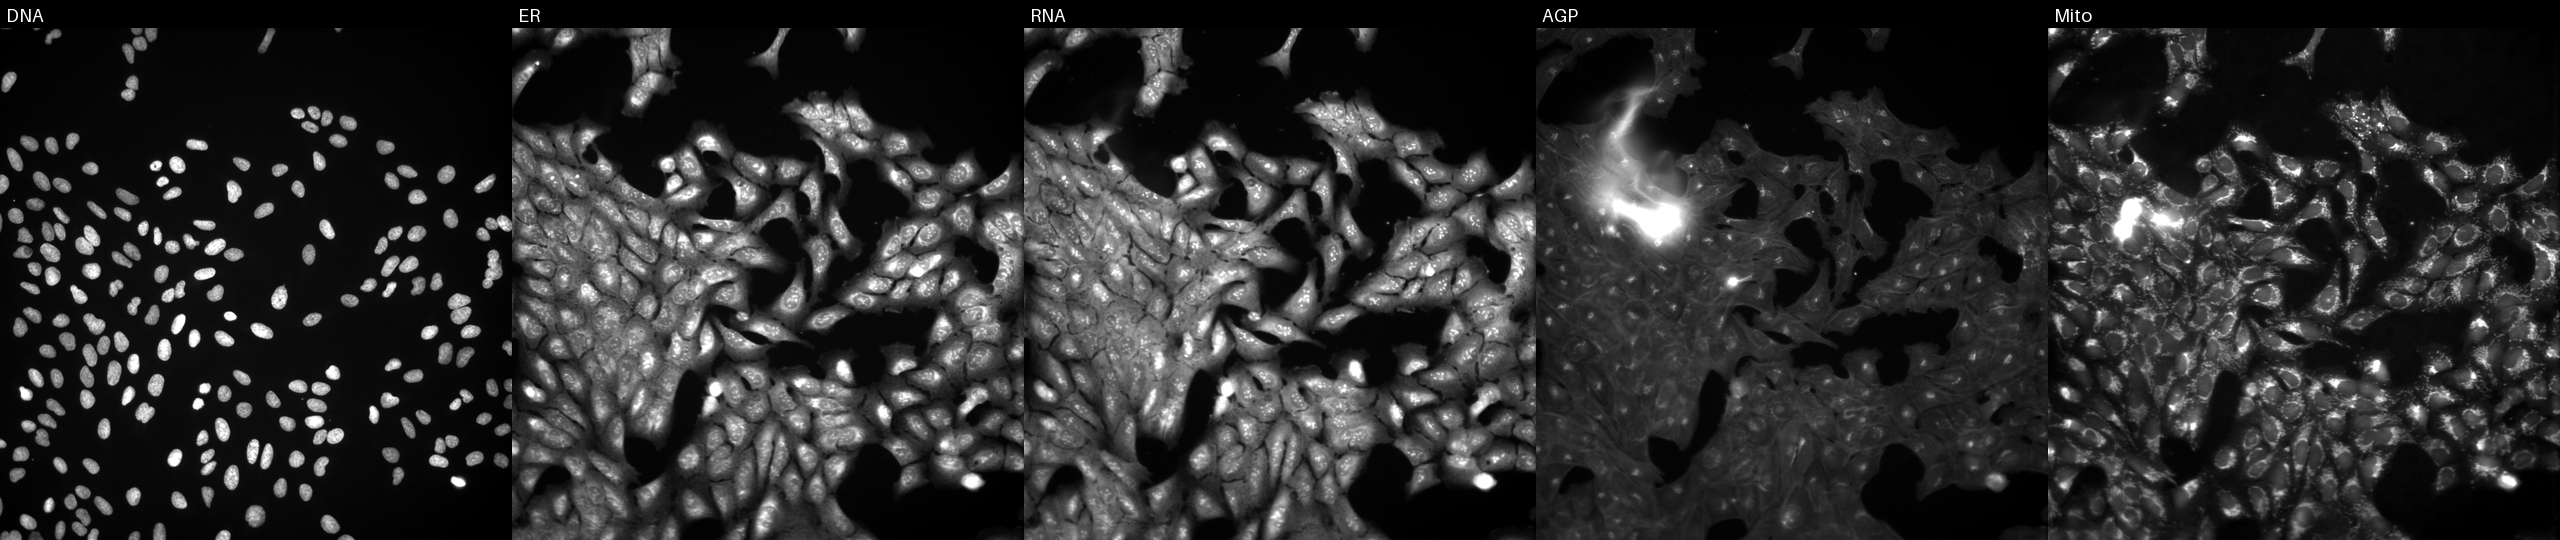
High-content fluorescence microscopy (Cell Painting). Cell line: U2OS. Perturbation: treated with a small-molecule compound (JUMP id JCP2022_103217). From left to right: DNA (nuclei); ER (endoplasmic reticulum); RNA (nucleoli and cytoplasmic RNA); AGP (actin cytoskeleton, Golgi, and plasma membrane); Mito (mitochondria).